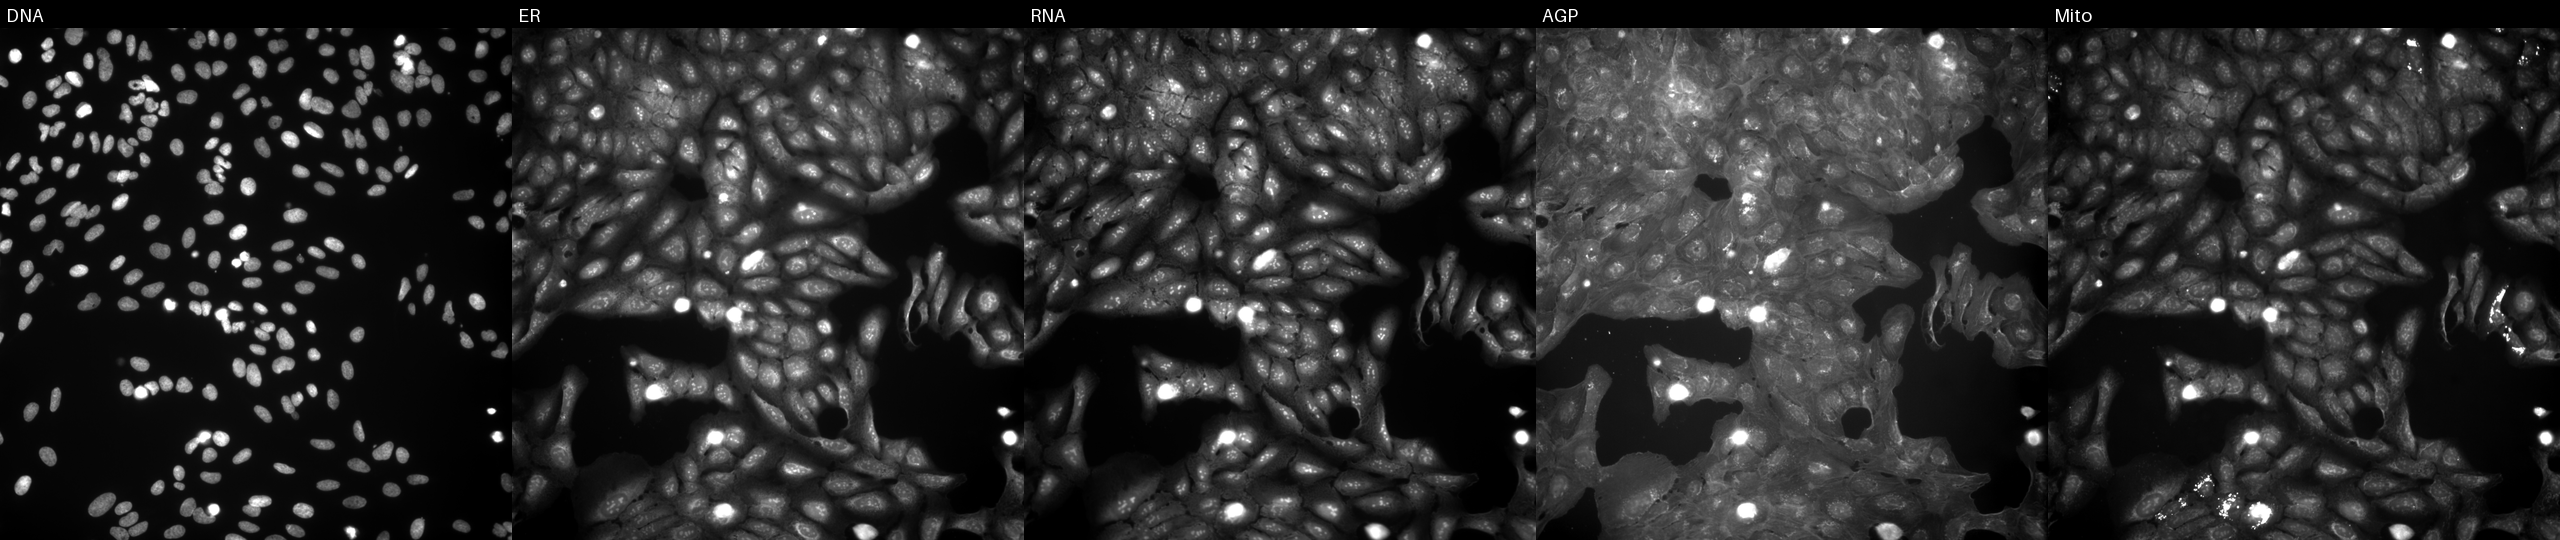
Five-channel Cell Painting image of U2OS cells treated with a small-molecule compound (InChIKey ZYACVYDLWKWLOF-UHFFFAOYSA-N) (JUMP id JCP2022_116385). Panels show, left to right, Hoechst 33342, concanavalin A, SYTO 14, phalloidin and WGA, MitoTracker. Source 9, plate GR00003381, well R20.